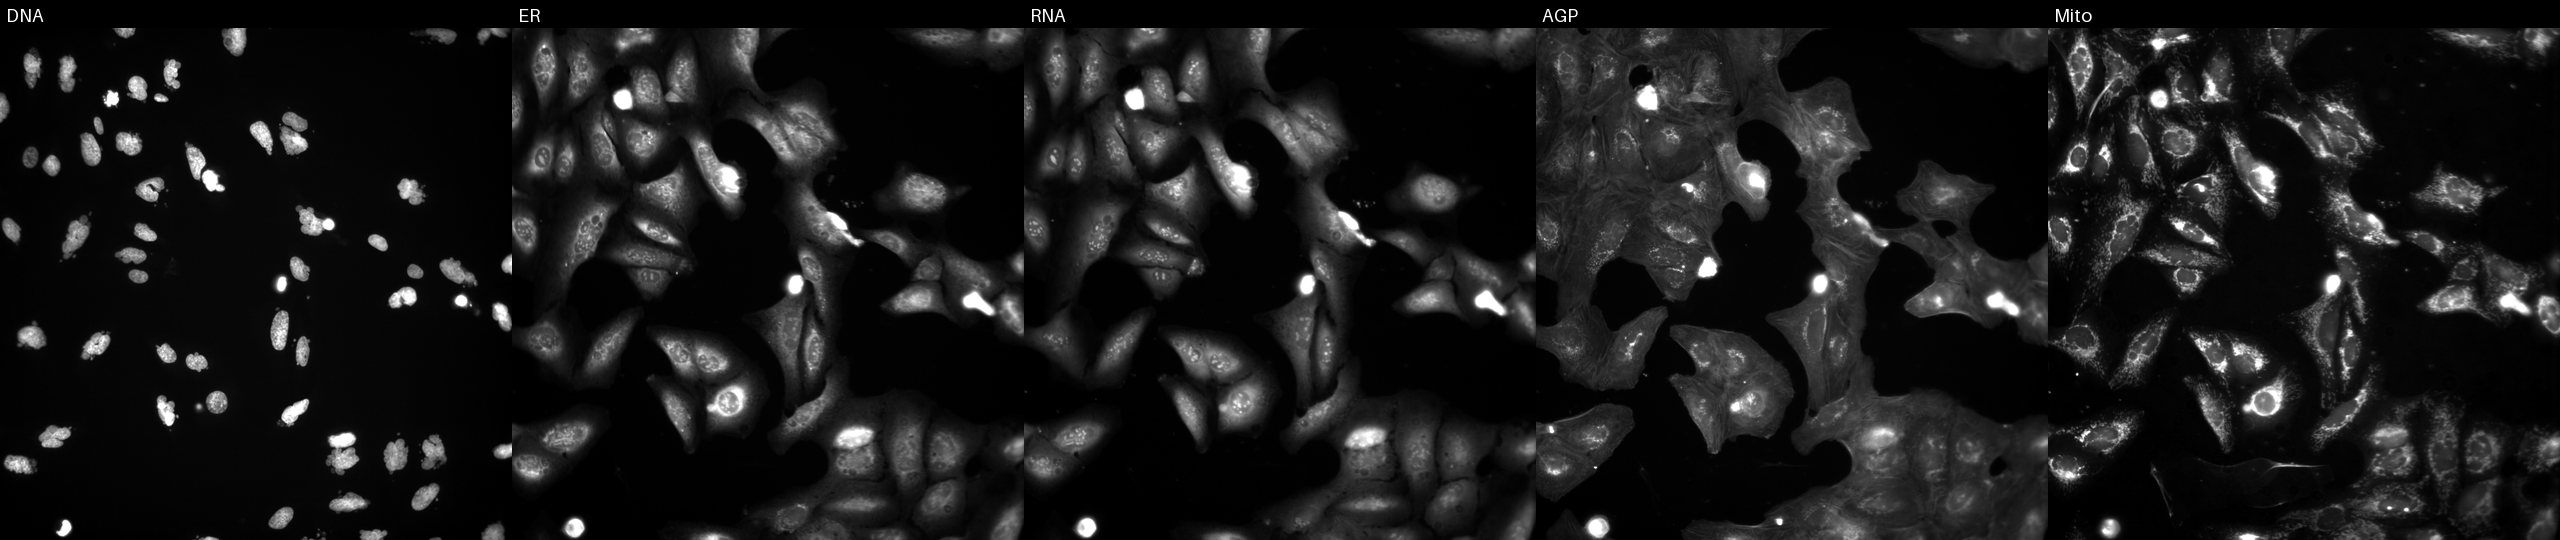
U2OS cells, Cell Painting assay, treated with AMG900 (positive-control compound). The five panels, left to right, show Hoechst 33342, concanavalin A, SYTO 14, phalloidin and WGA, MitoTracker. Each panel is percentile-stretched 16-bit fluorescence. Source 3, plate BR5867b3, well B01.